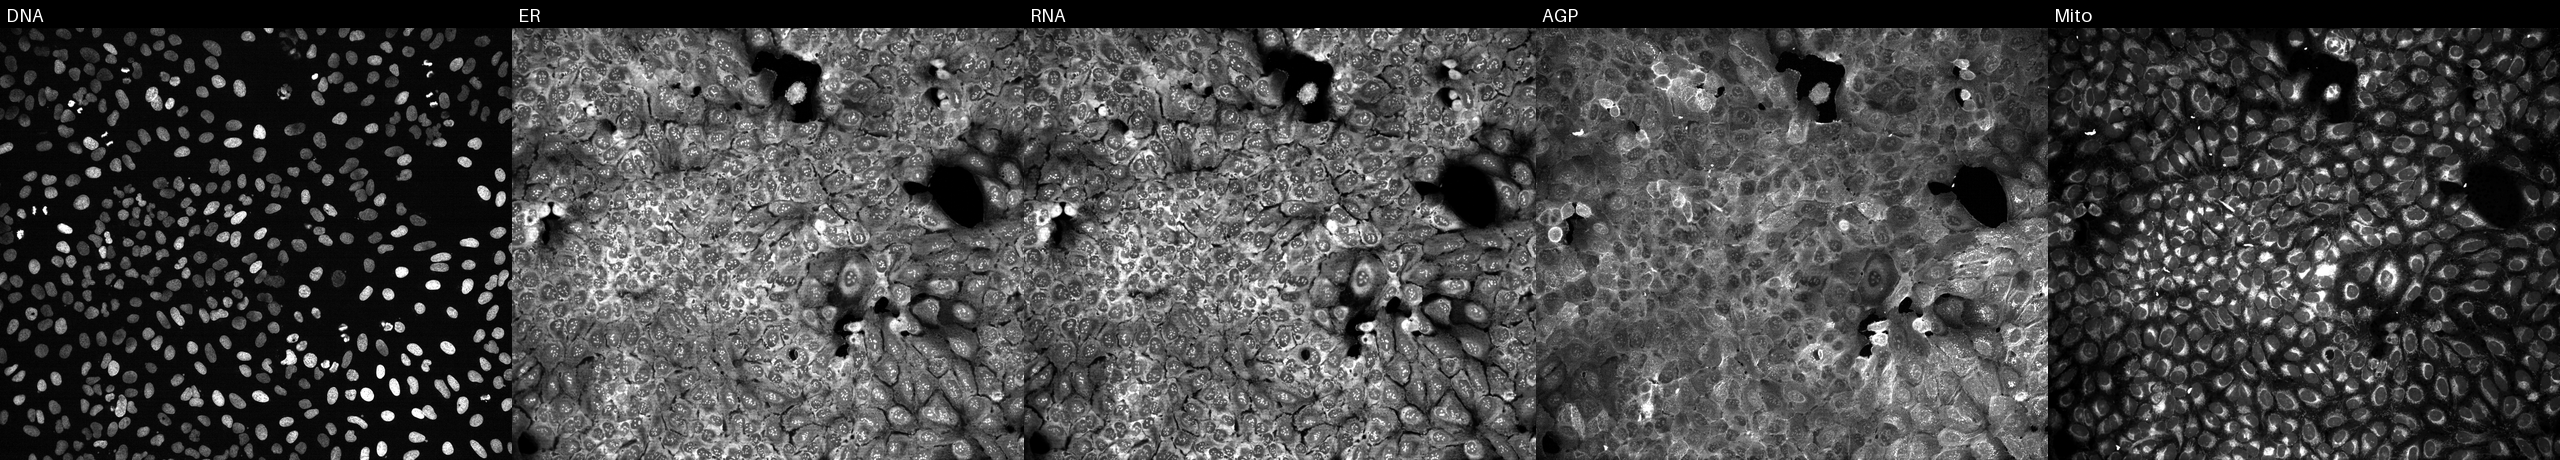
U2OS cells, Cell Painting assay, CRISPR-edited to disrupt SEPT5. Channels (left→right): DNA (nuclei); ER (endoplasmic reticulum); RNA (nucleoli and cytoplasmic RNA); AGP (actin cytoskeleton, Golgi, and plasma membrane); Mito (mitochondria). Each panel is percentile-stretched 16-bit fluorescence.